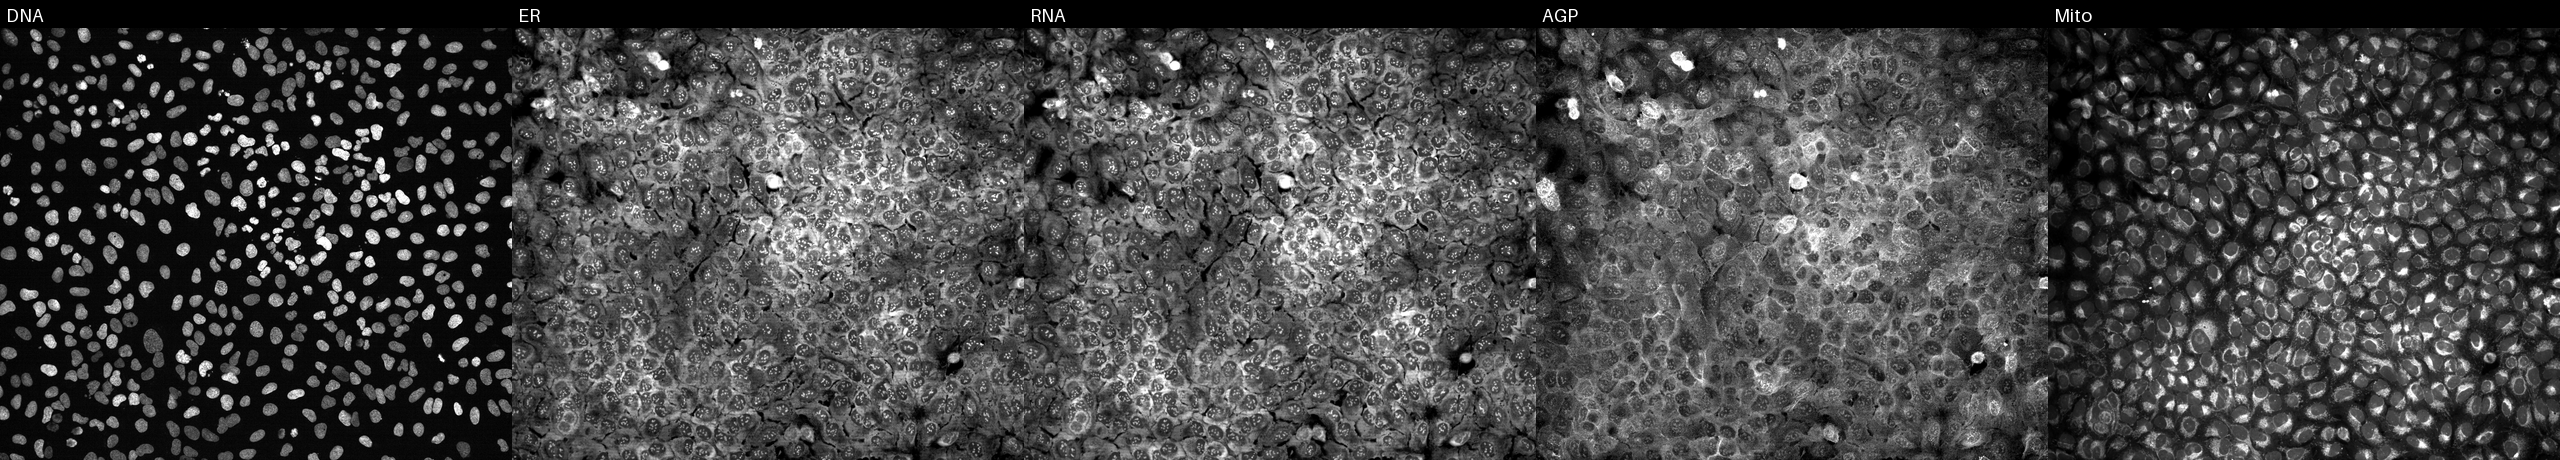
U2OS cells, Cell Painting assay, CRISPR-edited to disrupt SLC31A2. From left to right: Hoechst 33342, concanavalin A, SYTO 14, phalloidin and WGA, MitoTracker. Each panel is percentile-stretched 16-bit fluorescence.